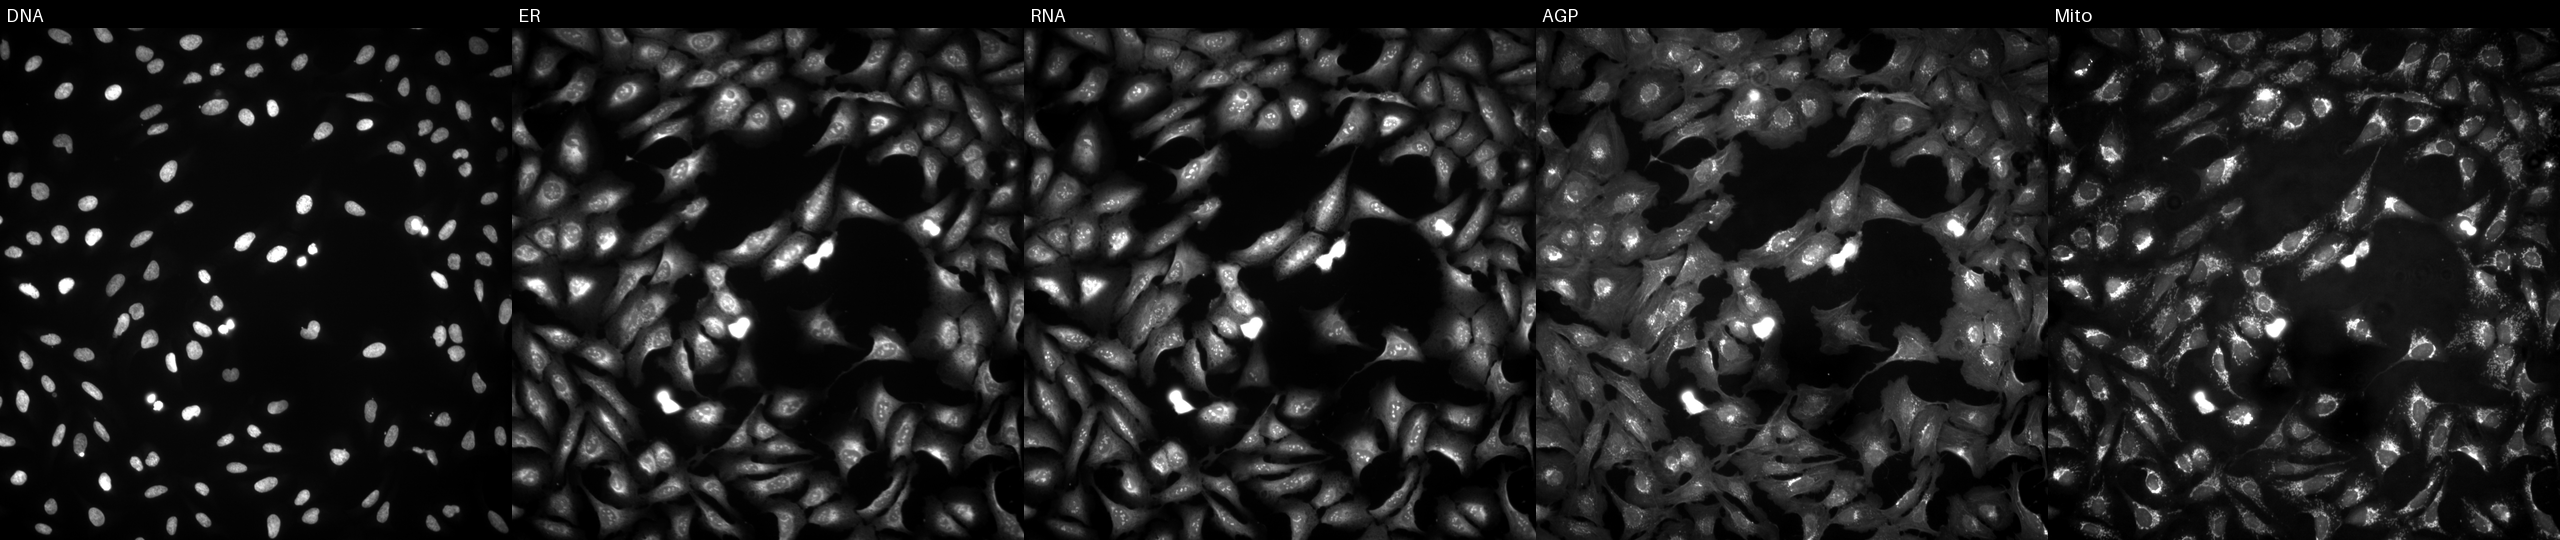
High-content fluorescence microscopy (Cell Painting). Cell line: U2OS. Perturbation: overexpressing MGAT5B via ORF transduction (JUMP id JCP2022_912333). From left to right: DNA (nuclei); ER (endoplasmic reticulum); RNA (nucleoli and cytoplasmic RNA); AGP (actin cytoskeleton, Golgi, and plasma membrane); Mito (mitochondria).